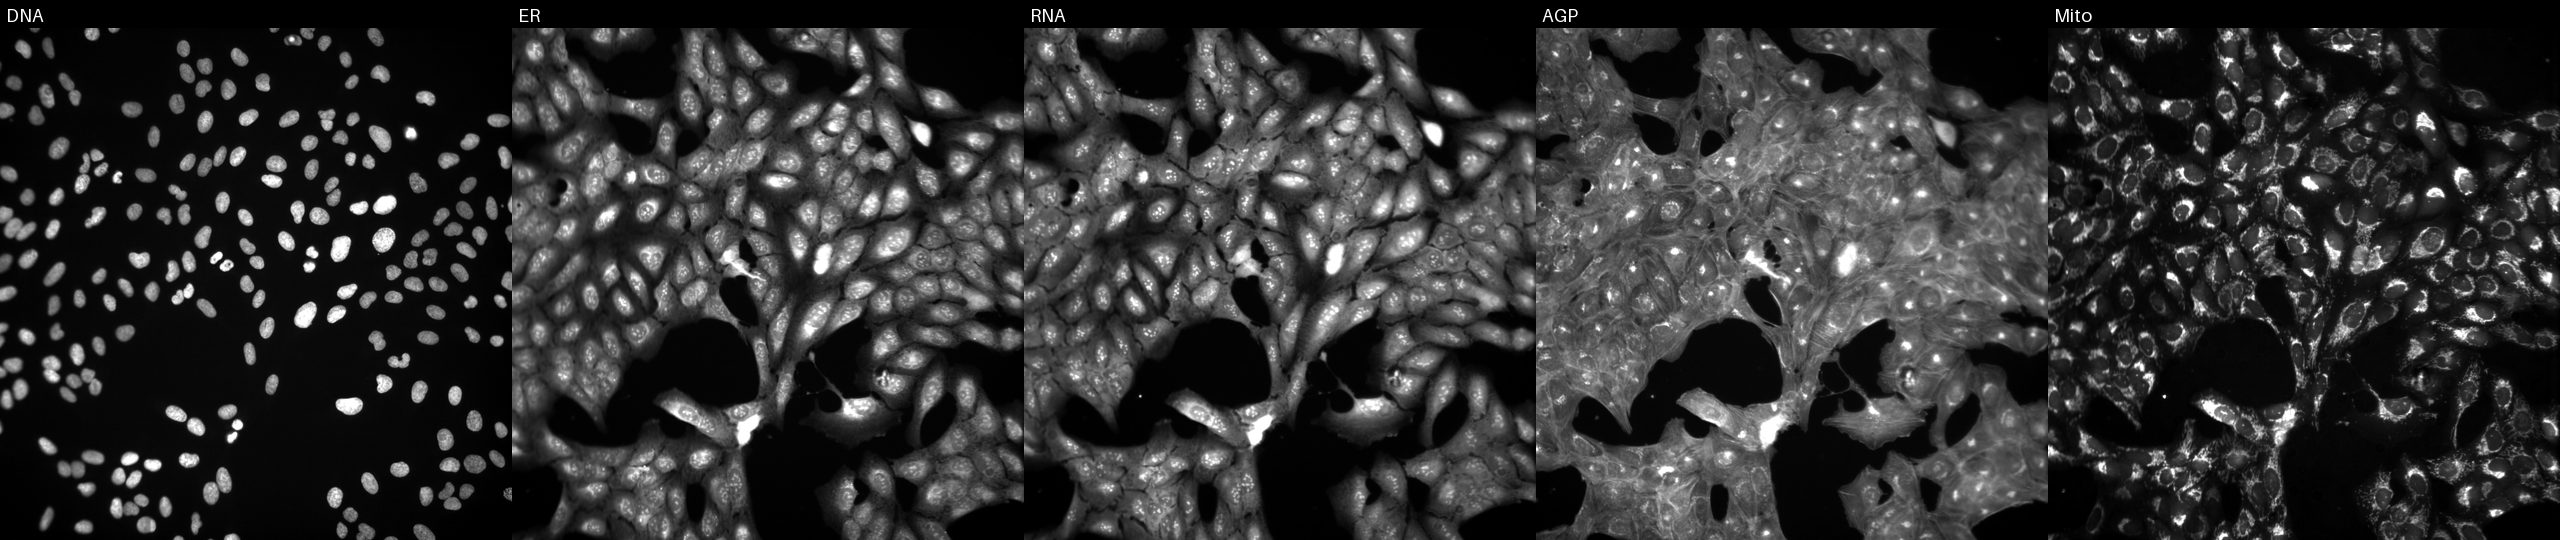
High-content fluorescence microscopy (Cell Painting). Cell line: U2OS. Perturbation: treated with DMSO vehicle only (negative control) (JUMP id JCP2022_033924). From left to right: DNA (nuclei); ER (endoplasmic reticulum); RNA (nucleoli and cytoplasmic RNA); AGP (actin cytoskeleton, Golgi, and plasma membrane); Mito (mitochondria). Source 3, plate JCPQC051, well E01.